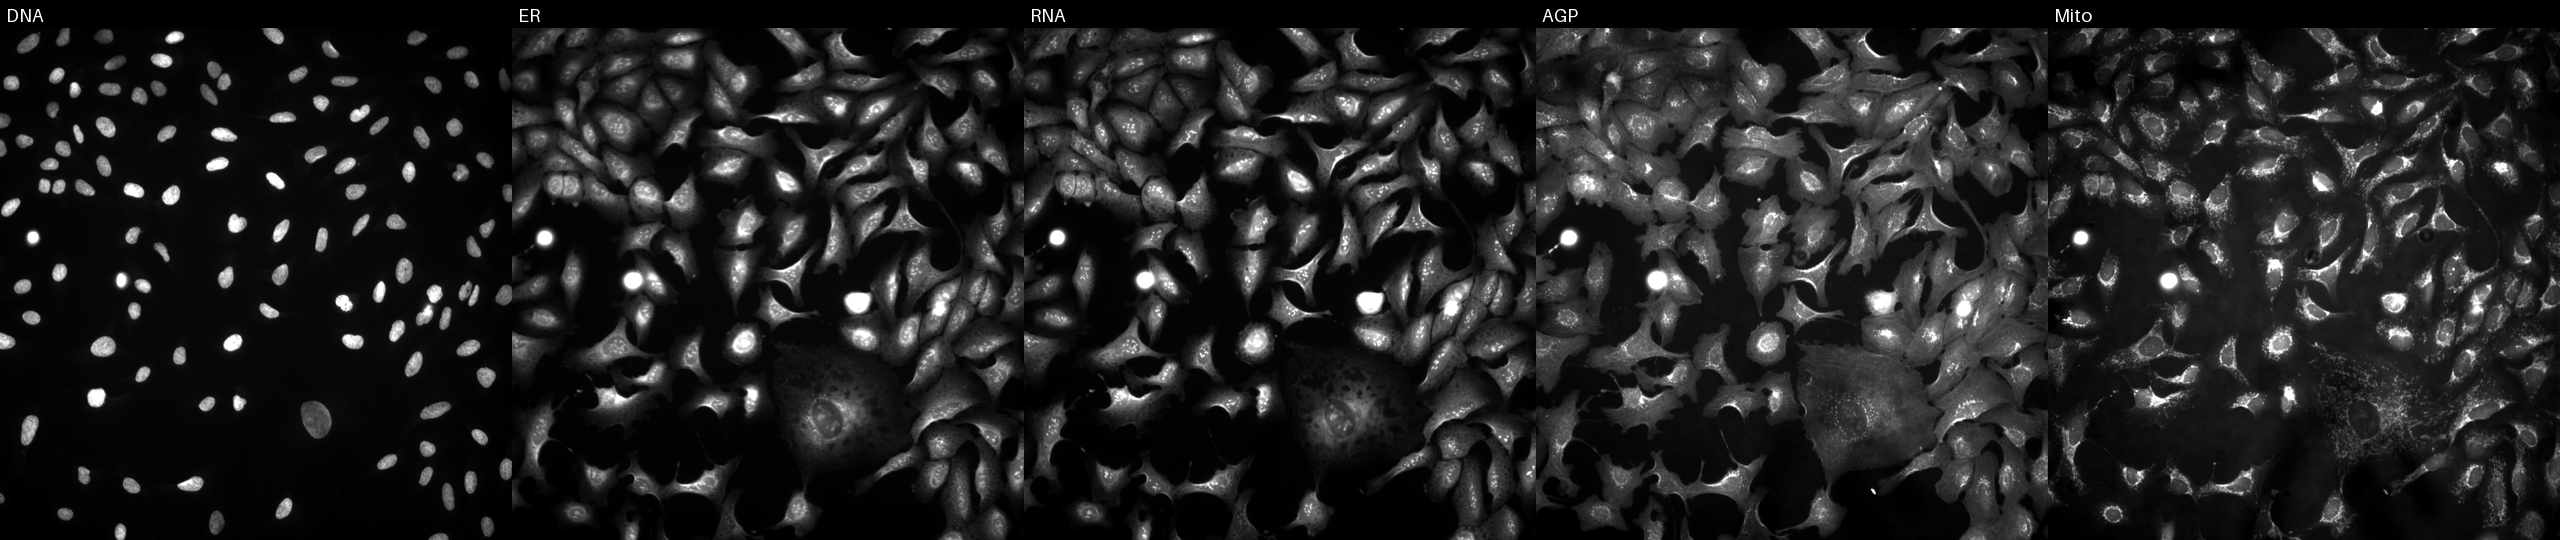
This image strip shows the five Cell Painting channels for a single field of U2OS cells transduced with an ORF construct for B4GALT4 (JUMP id JCP2022_906811). Channels (left→right): Hoechst 33342, concanavalin A, SYTO 14, phalloidin and WGA, MitoTracker.